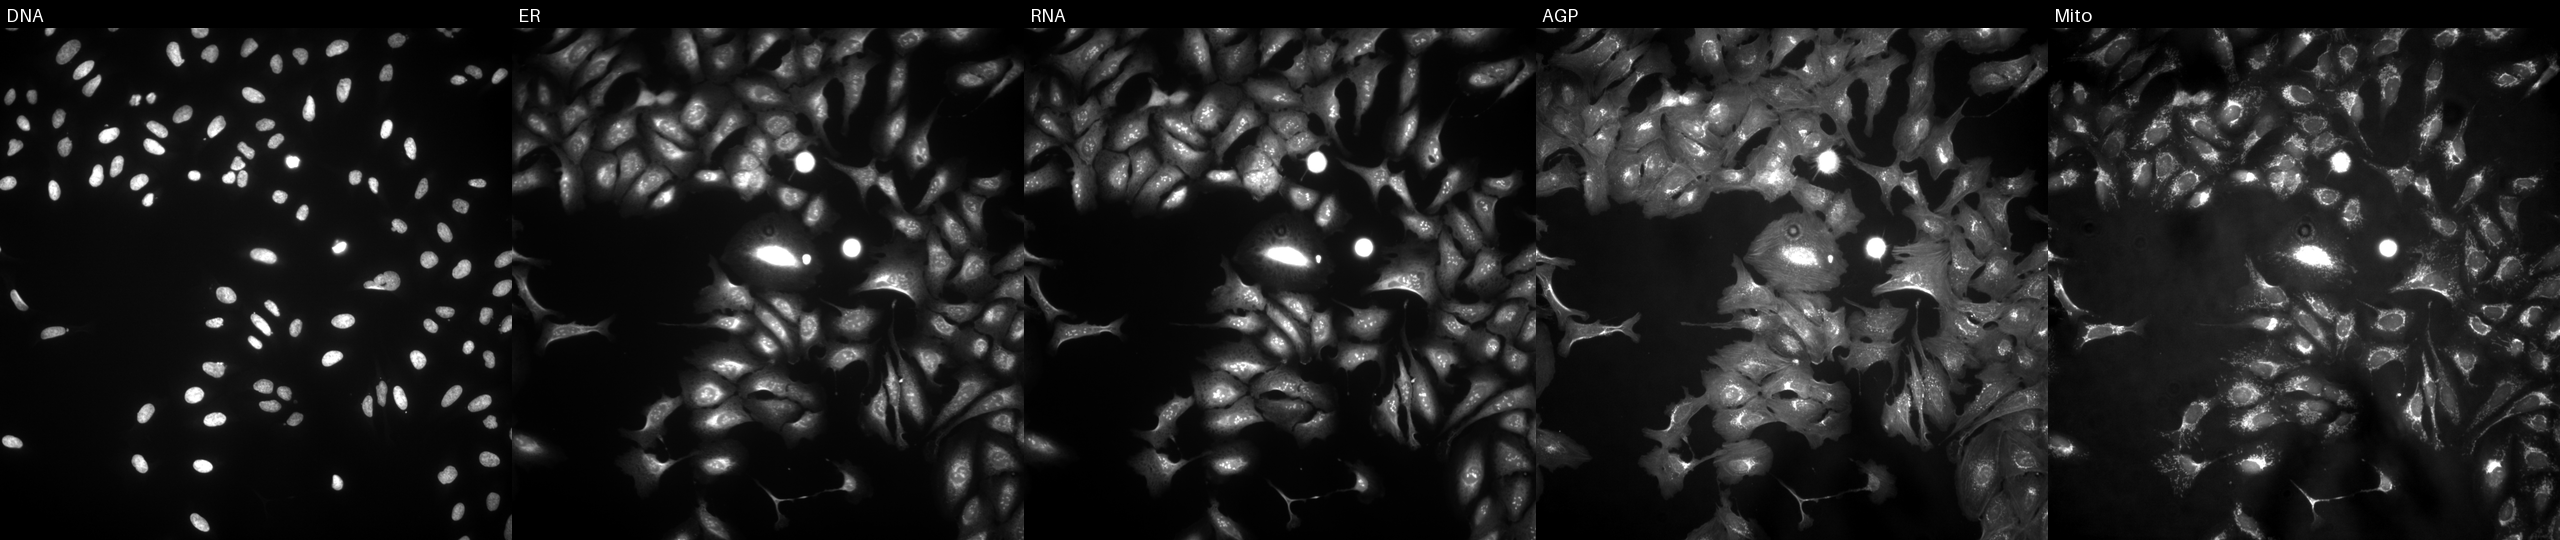
Five-channel Cell Painting image of U2OS cells overexpressing ZCWPW1 via ORF transduction (JUMP id JCP2022_911327). From left to right: DNA, ER, RNA, AGP, and Mito. Source 4, plate BR00123506, well J05.